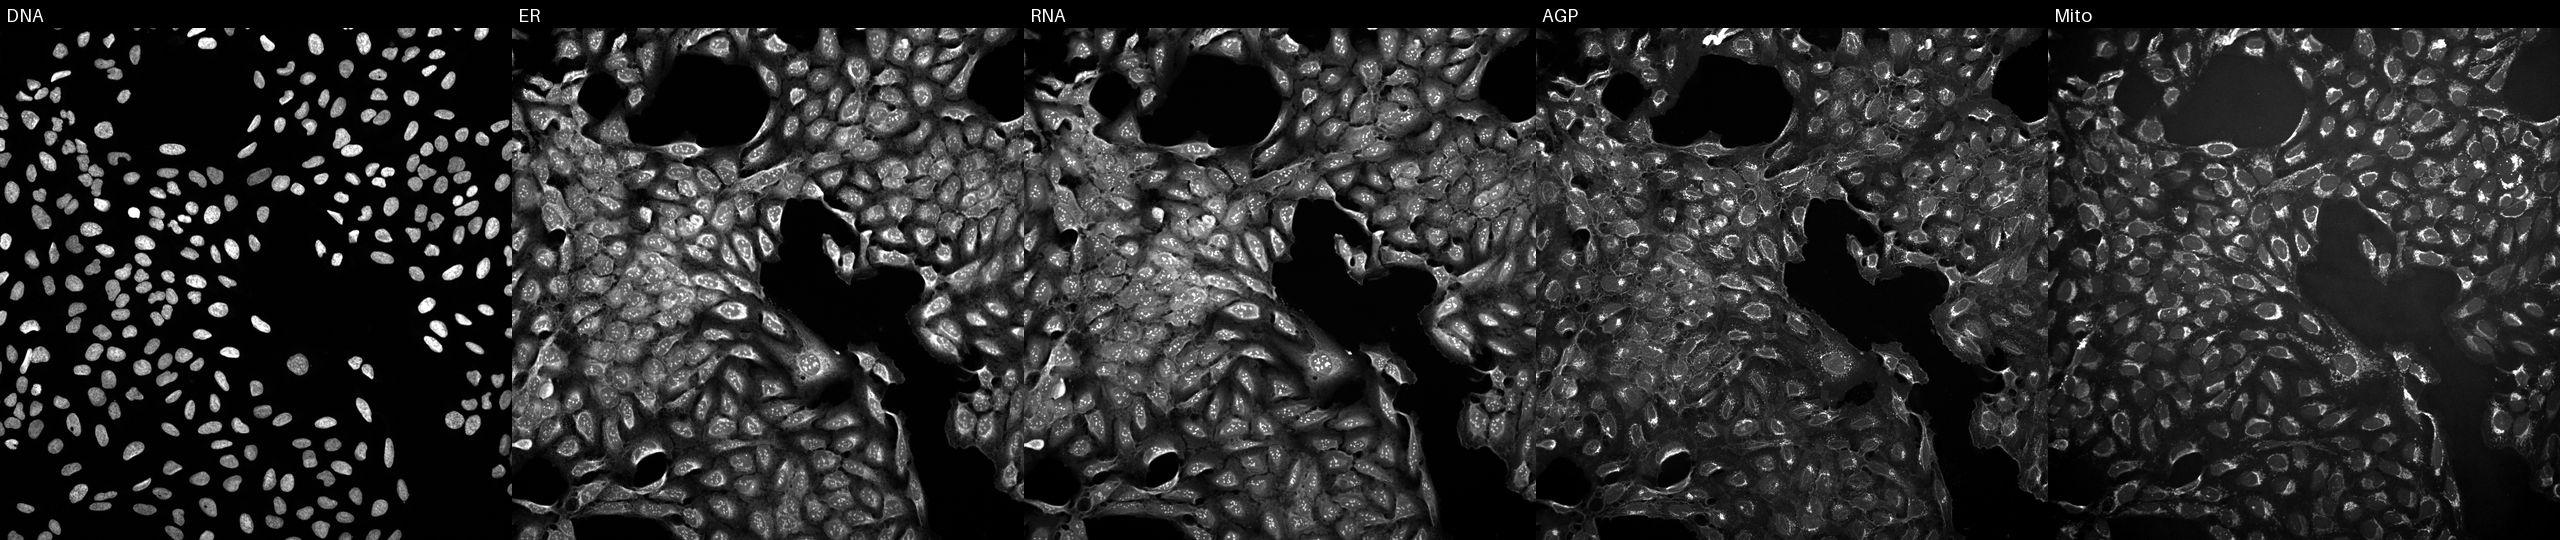
U2OS cells, Cell Painting assay, treated with a small-molecule compound (InChIKey ONIBWKKTOPOVIA-UHFFFAOYSA-N) [SMILES: O=C(O)C1CCCN1]. Panels show, left to right, Hoechst 33342, concanavalin A, SYTO 14, phalloidin and WGA, MitoTracker. Each panel is percentile-stretched 16-bit fluorescence.